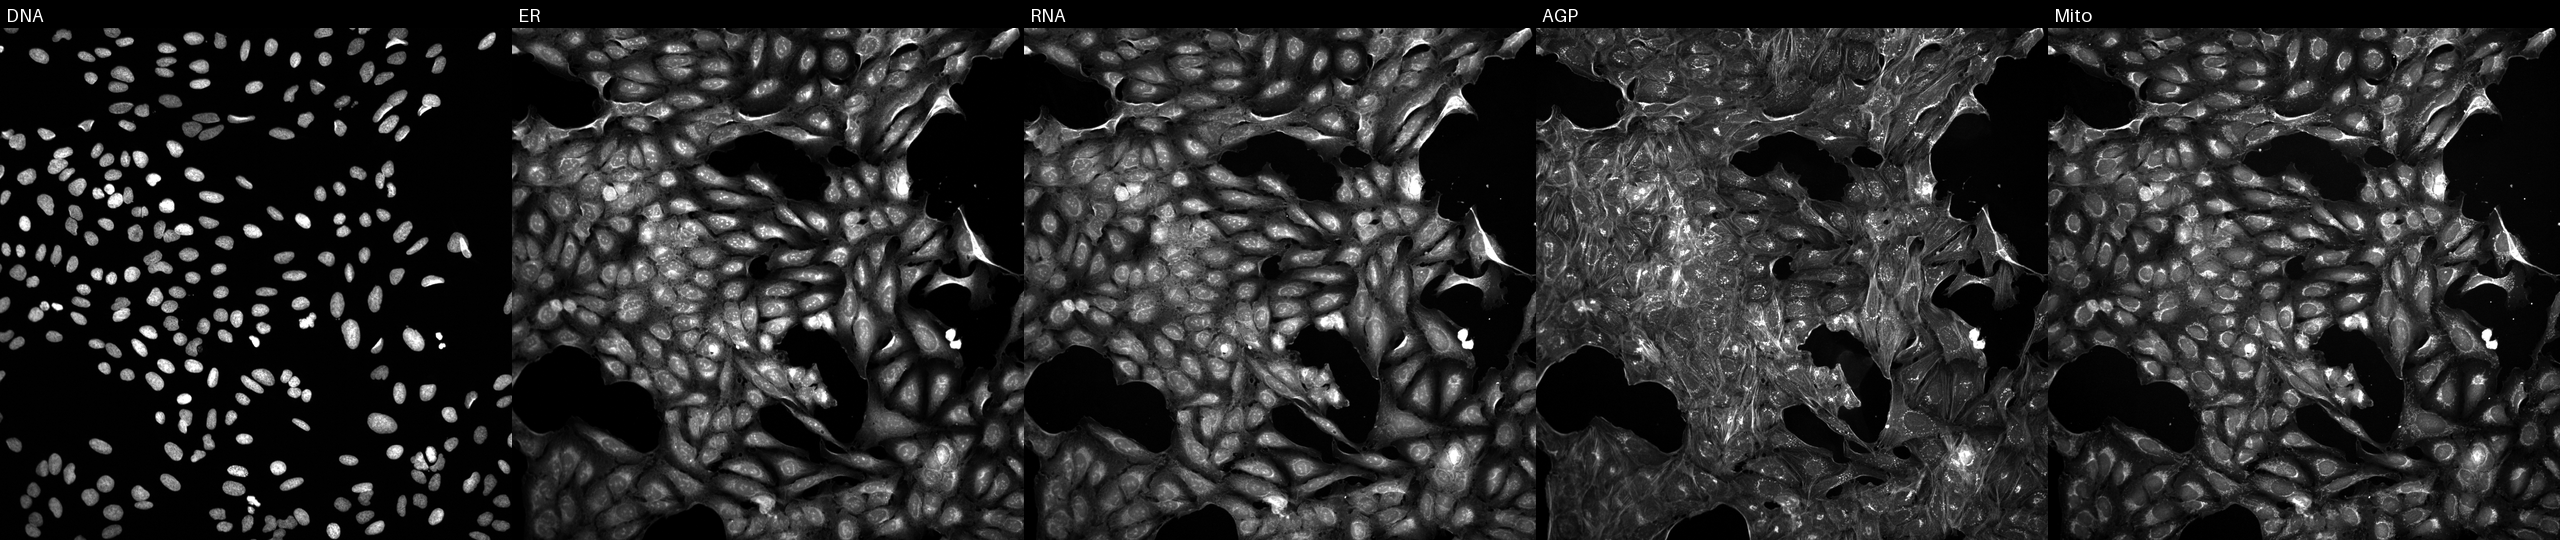
High-content fluorescence microscopy (Cell Painting). Cell line: U2OS. Perturbation: treated with a small-molecule compound (InChIKey AFACDYSKXIDOQF-UHFFFAOYSA-N) (JUMP id JCP2022_000953). The five panels, left to right, show Hoechst 33342, concanavalin A, SYTO 14, phalloidin and WGA, MitoTracker.